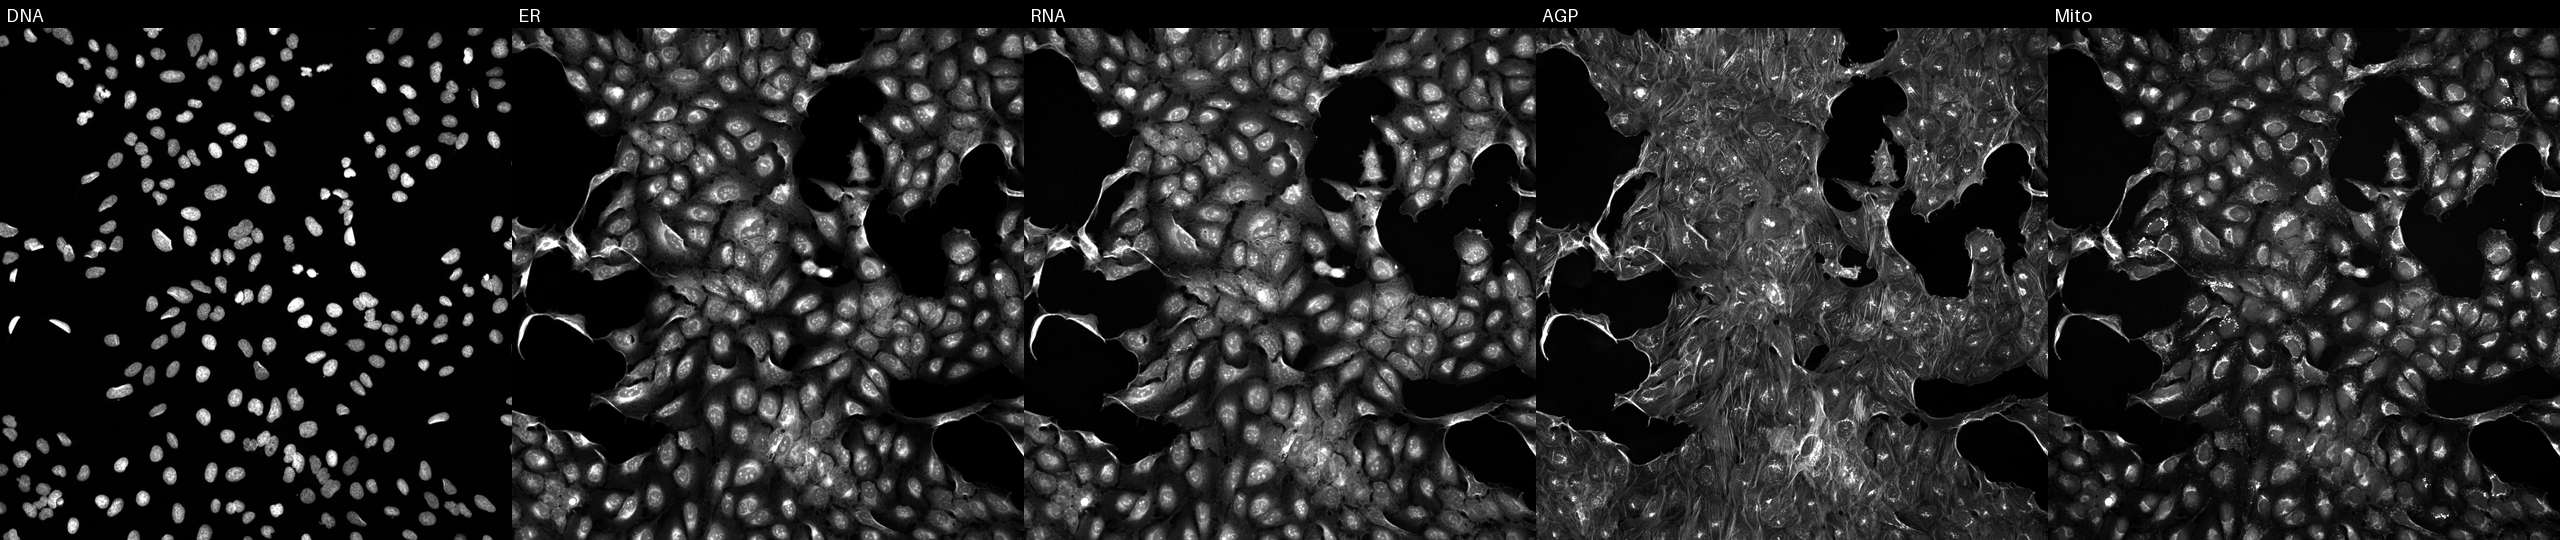
This image strip shows the five Cell Painting channels for a single field of U2OS cells exposed to the positive-control compound TC-S-7004. Channels (left→right): DNA (nuclei); ER (endoplasmic reticulum); RNA (nucleoli and cytoplasmic RNA); AGP (actin cytoskeleton, Golgi, and plasma membrane); Mito (mitochondria).